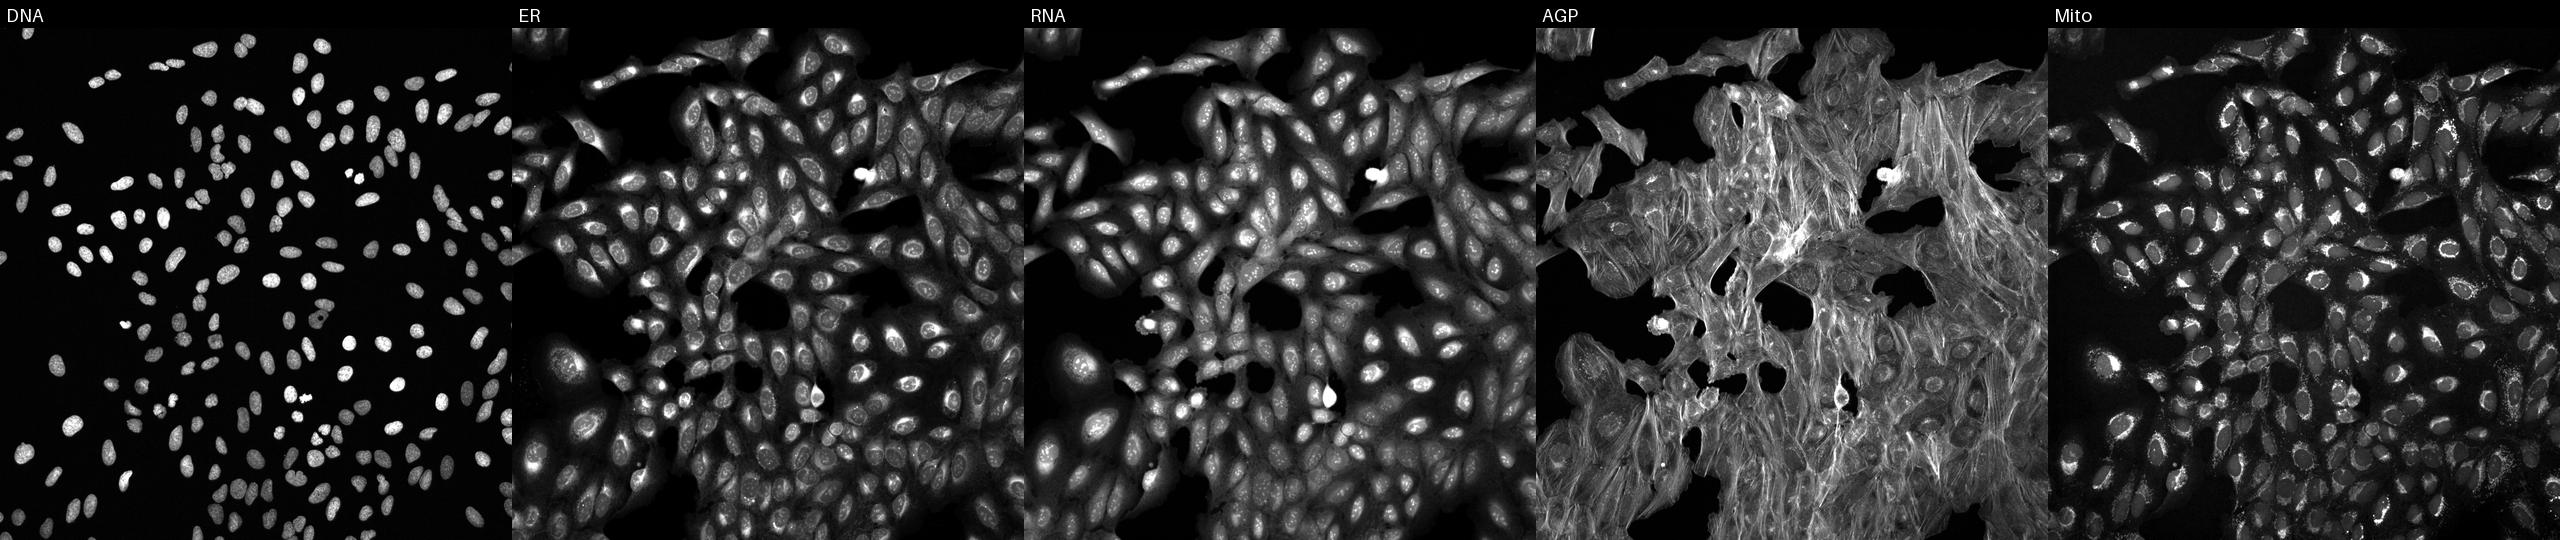
High-content fluorescence microscopy (Cell Painting). Cell line: U2OS. Perturbation: perturbed with a small-molecule compound (InChIKey AGNWVEJTZJIJIM-UHFFFAOYSA-N) [SMILES: Cc1cc(C)c2nc(-c3ccccn3)cc(C(=O)Nc3ccc(S(=O)(=O)N=c4o[nH]c(C)c4C)cc3)c2c1]. Channels (left→right): Hoechst 33342, concanavalin A, SYTO 14, phalloidin and WGA, MitoTracker.